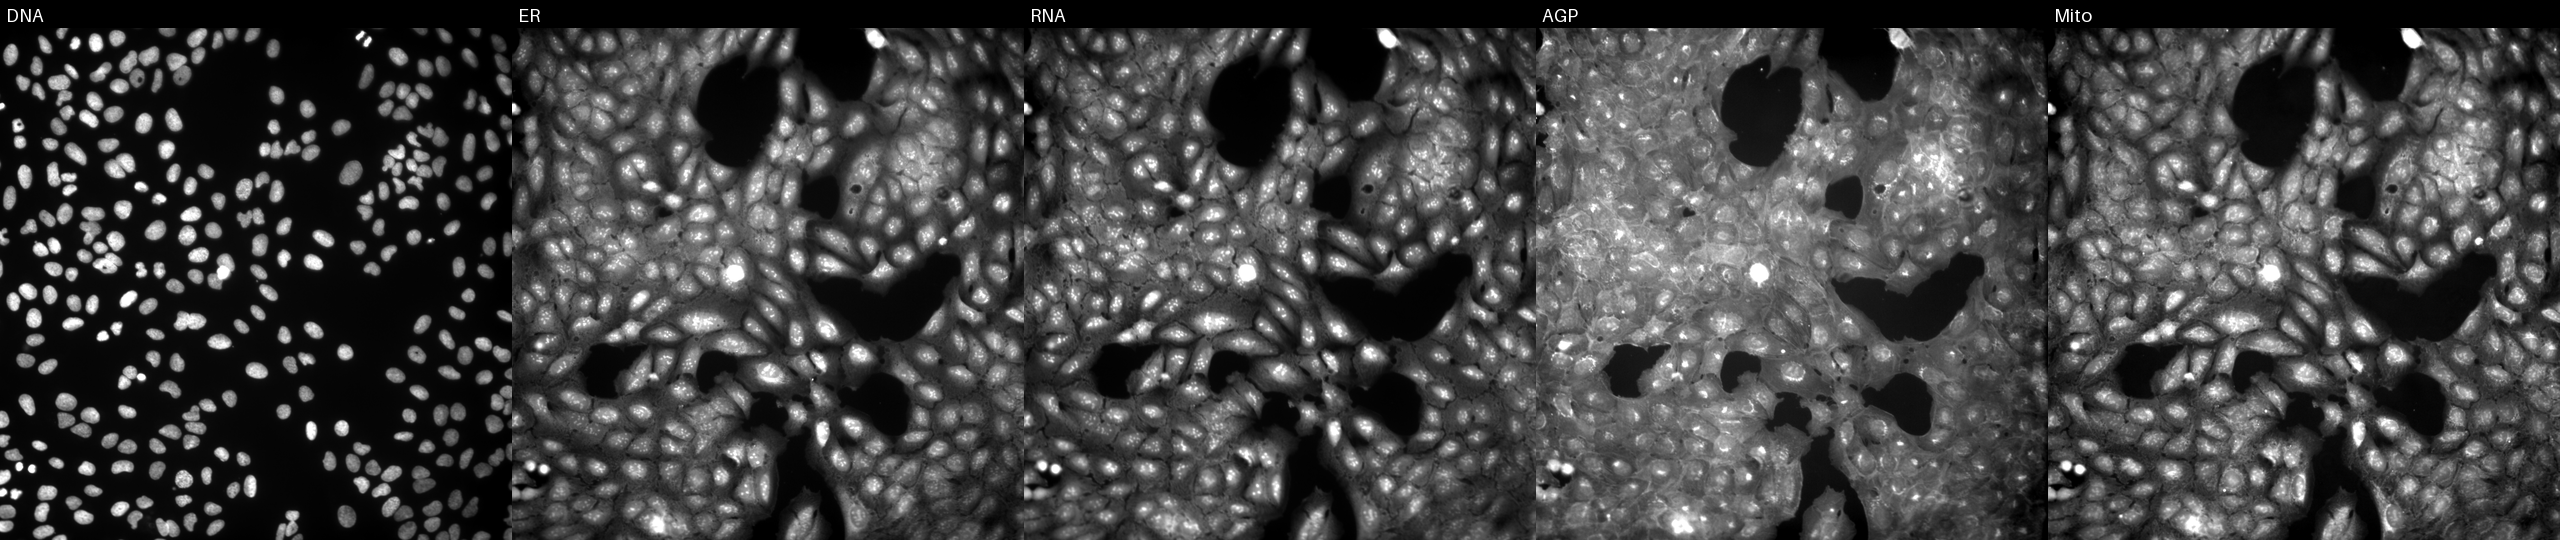
High-content fluorescence microscopy (Cell Painting). Cell line: U2OS. Perturbation: treated with a small-molecule compound (InChIKey SVRHZTFGWDYKCB-UHFFFAOYSA-N) [SMILES: COc1ccccc1C(=O)C1Nc2ccccc2-c2nnc(SC)nc2O1] (JUMP id JCP2022_085928). Channels (left→right): Hoechst 33342, concanavalin A, SYTO 14, phalloidin and WGA, MitoTracker.